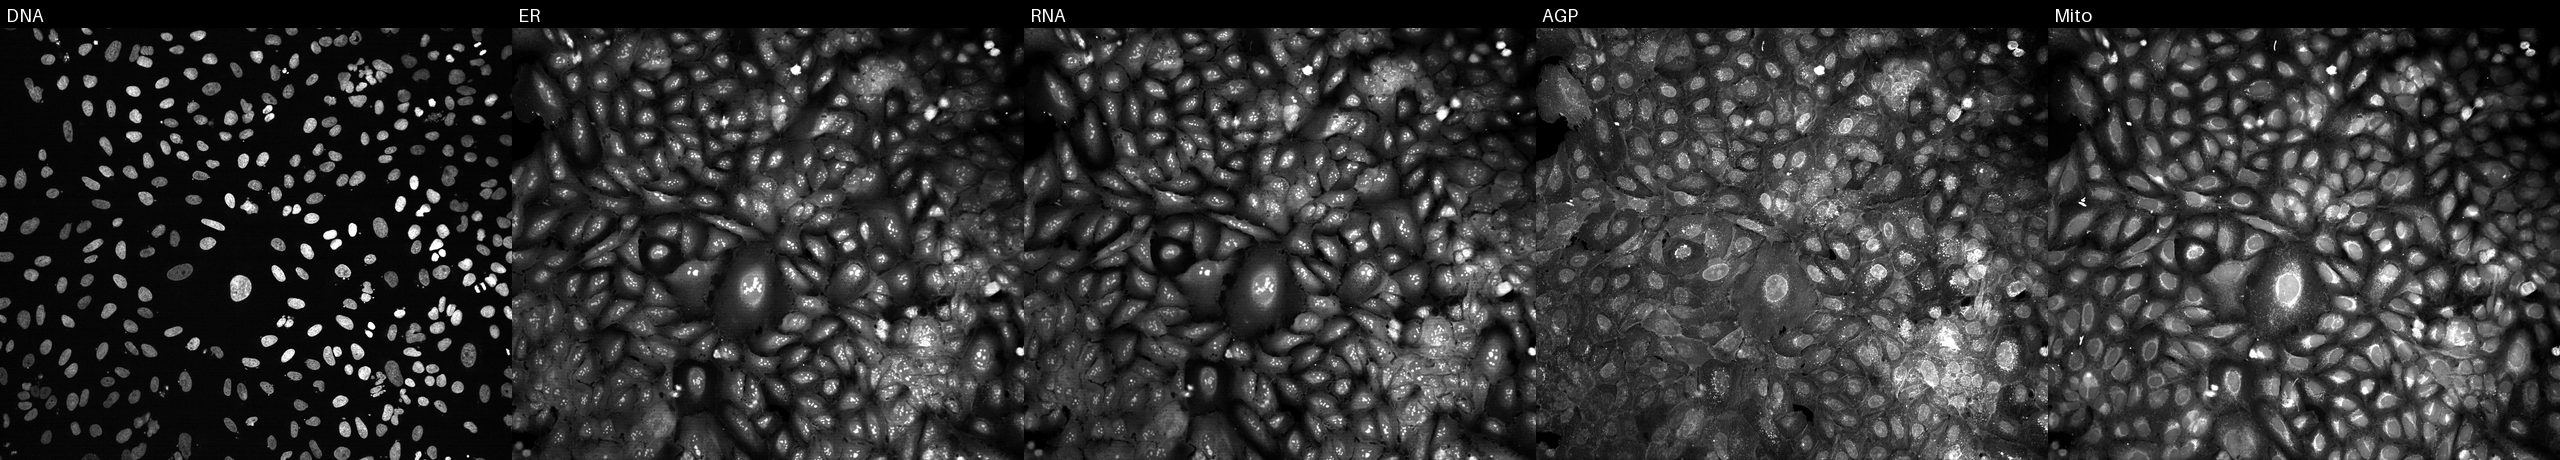
This image strip shows the five Cell Painting channels for a single field of U2OS cells with EXT2 knocked out by CRISPR (JUMP id JCP2022_802216). From left to right: DNA (nuclei); ER (endoplasmic reticulum); RNA (nucleoli and cytoplasmic RNA); AGP (actin cytoskeleton, Golgi, and plasma membrane); Mito (mitochondria). Source 13, plate CP-CC9-R1-01, well A06.